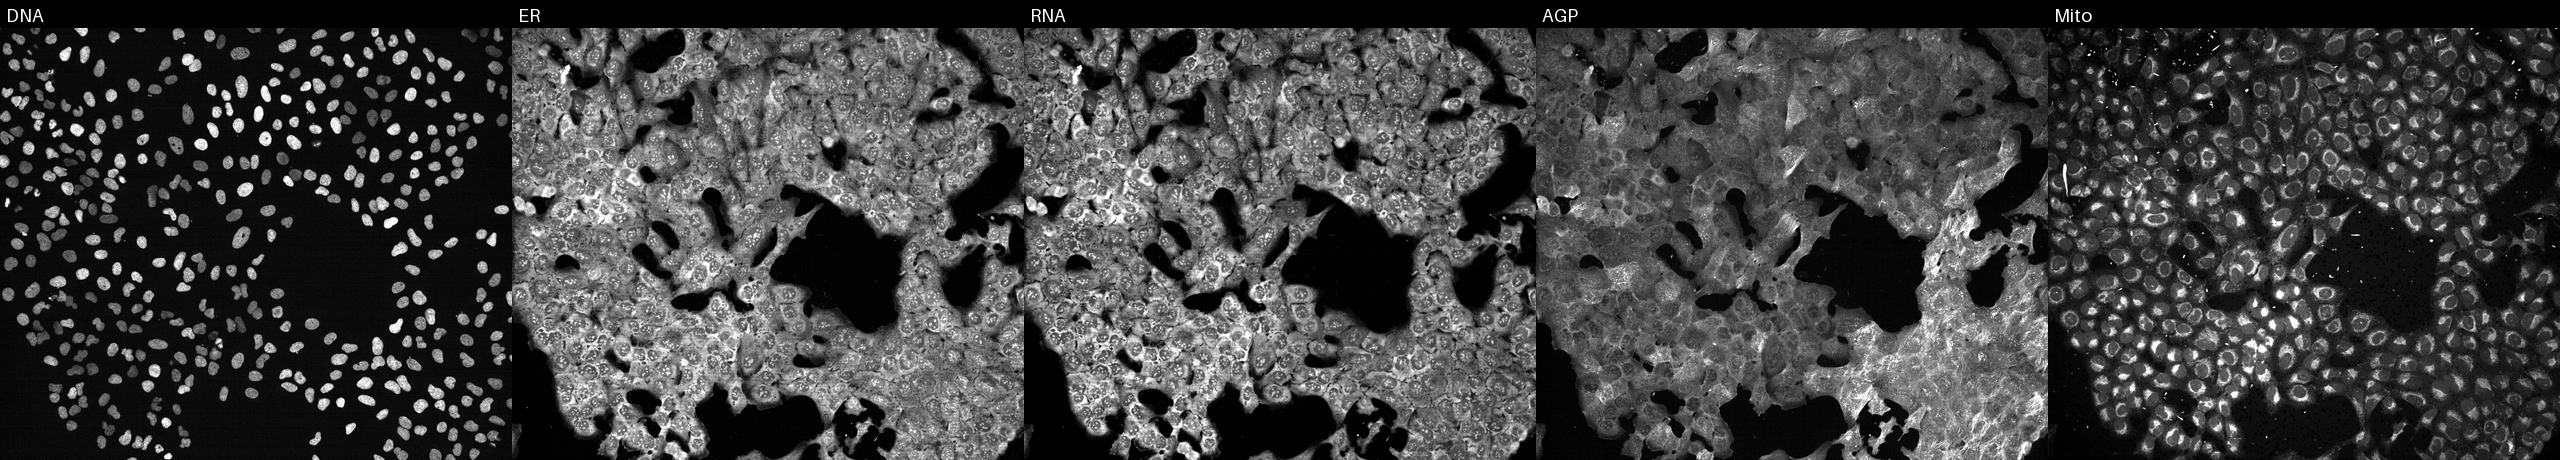
Five-channel Cell Painting image of U2OS cells exposed to the positive-control compound NVS-PAK1-1 (JUMP id JCP2022_064022). From left to right: Hoechst 33342, concanavalin A, SYTO 14, phalloidin and WGA, MitoTracker.